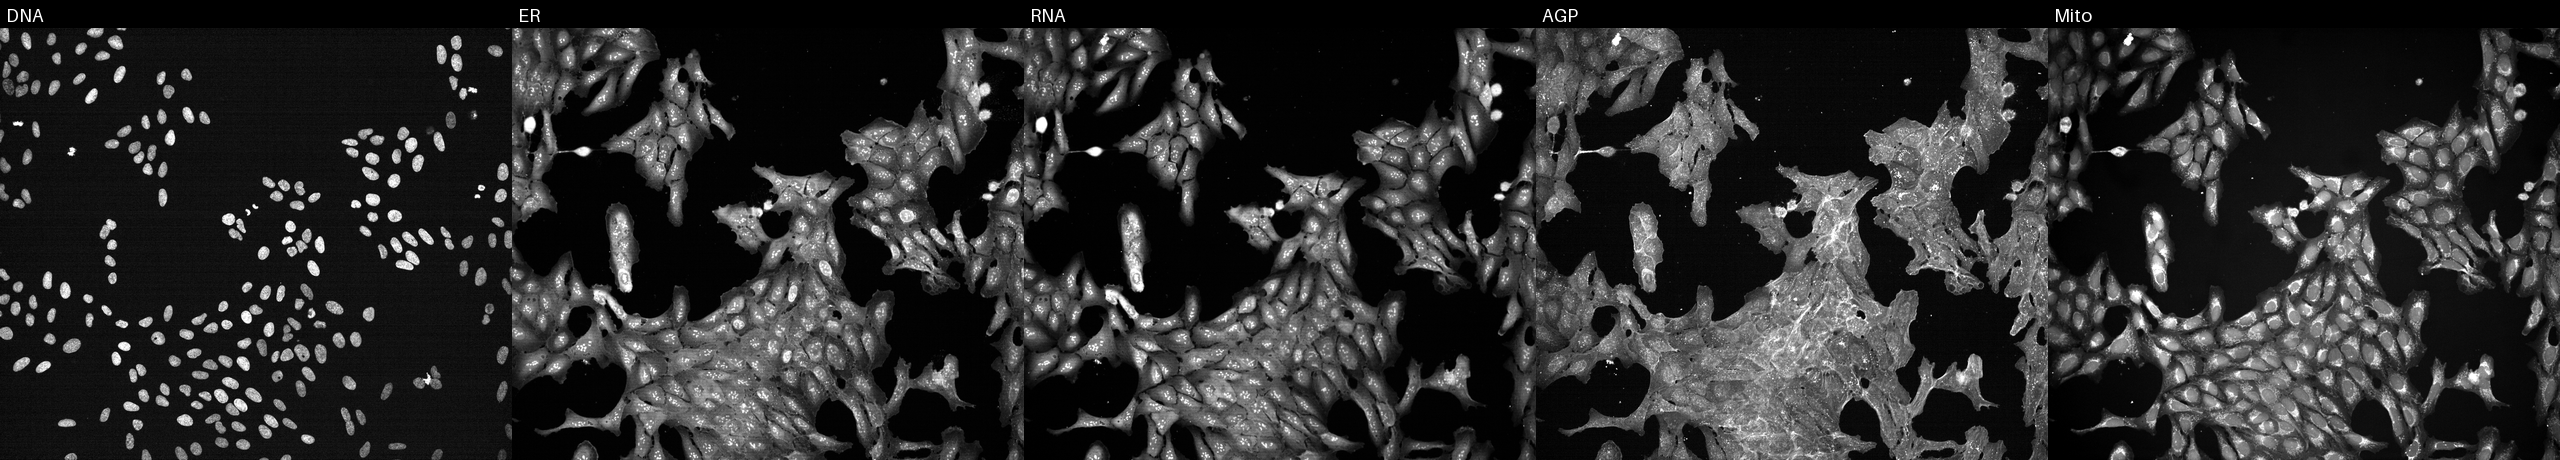
This image strip shows the five Cell Painting channels for a single field of U2OS cells treated with a small-molecule compound (InChIKey KAQKFAOMNZTLHT-UHFFFAOYSA-N). Panels show, left to right, DNA (nuclei); ER (endoplasmic reticulum); RNA (nucleoli and cytoplasmic RNA); AGP (actin cytoskeleton, Golgi, and plasma membrane); Mito (mitochondria). Source 7, plate CP2-SC1-25, well L21.